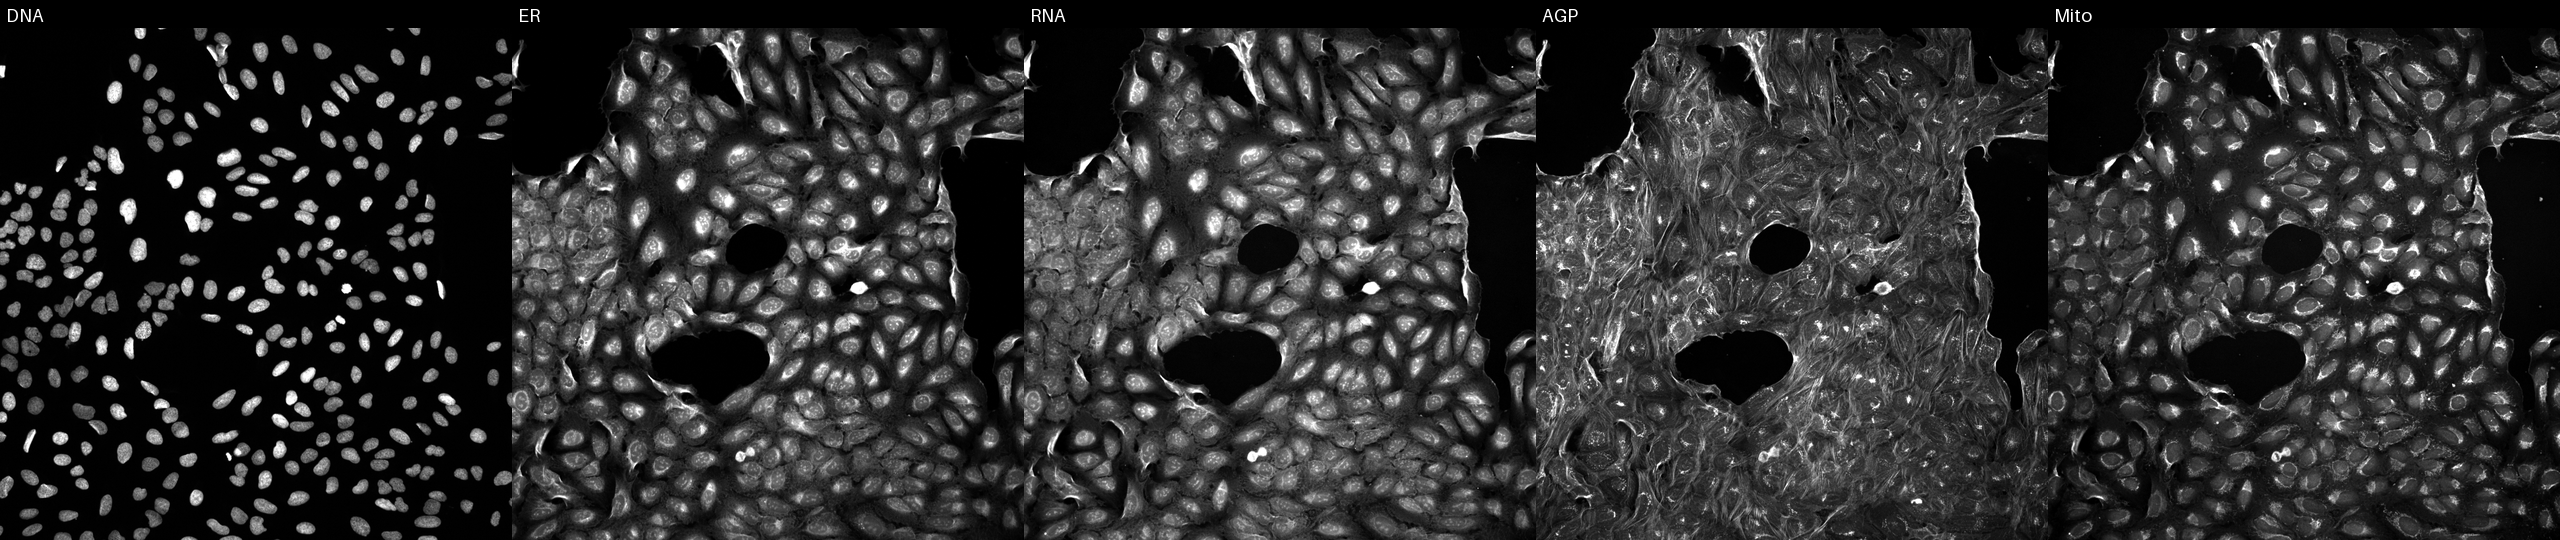
High-content fluorescence microscopy (Cell Painting). Cell line: U2OS. Perturbation: exposed to DMSO alone as a negative control (JUMP id JCP2022_033924). Panels show, left to right, Hoechst 33342, concanavalin A, SYTO 14, phalloidin and WGA, MitoTracker.